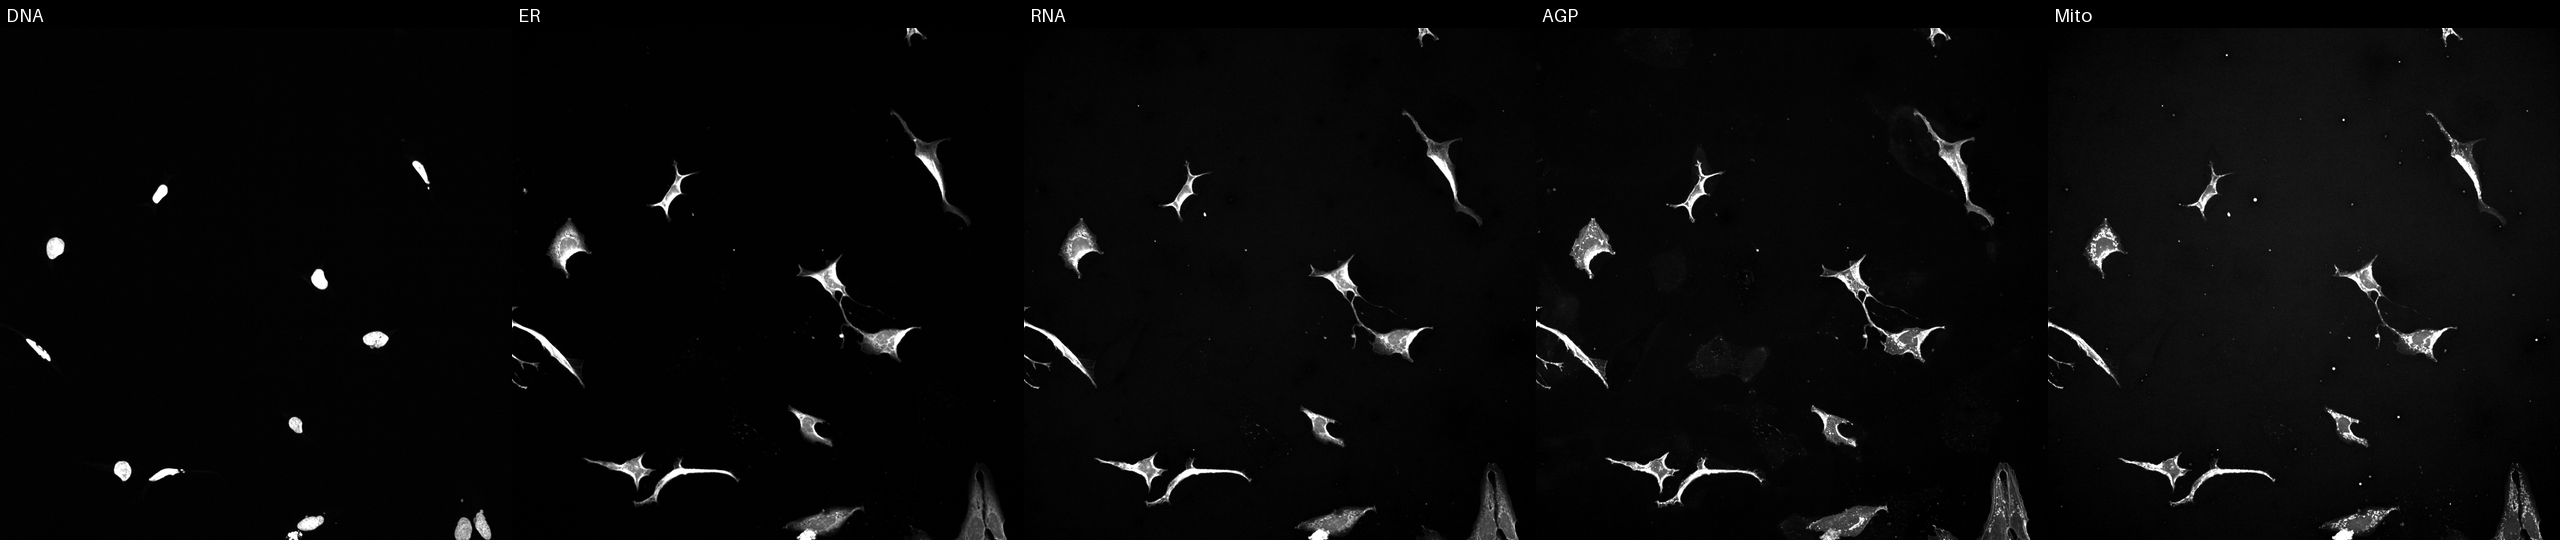
This image strip shows the five Cell Painting channels for a single field of U2OS cells treated with a small-molecule compound (InChIKey MJSHVHLADKXCML-UHFFFAOYSA-N) [SMILES: CCCCN=c1nc2c(c[nH]1)c(-c1ccc(CN3CCN(C)CC3)cc1)cn2C1CCC(O)CC1]. From left to right: DNA (nuclei); ER (endoplasmic reticulum); RNA (nucleoli and cytoplasmic RNA); AGP (actin cytoskeleton, Golgi, and plasma membrane); Mito (mitochondria). Source 5, plate ACPJUM051, well C11.